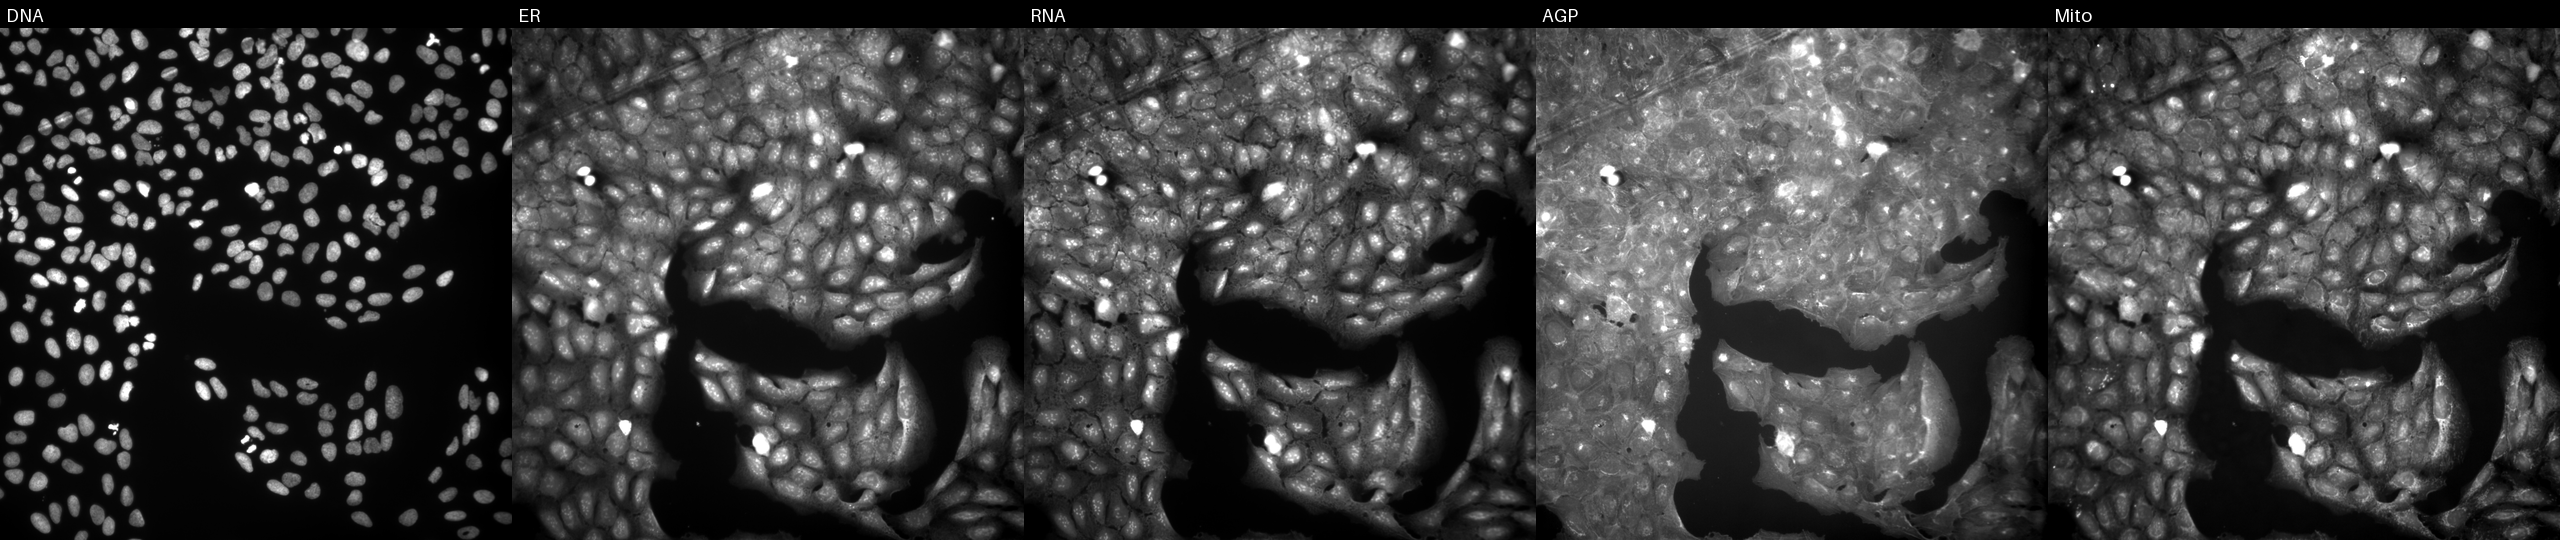
U2OS cells, Cell Painting assay, treated with a small-molecule compound [SMILES: CCc1ccc(OCC(O)CN2CCC(CN3C(=O)c4cccc5cccc(c45)C3=O)CC2)cc1]. Channels (left→right): Hoechst 33342, concanavalin A, SYTO 14, phalloidin and WGA, MitoTracker. Each panel is percentile-stretched 16-bit fluorescence. Source 9, plate GR00003381, well H40.